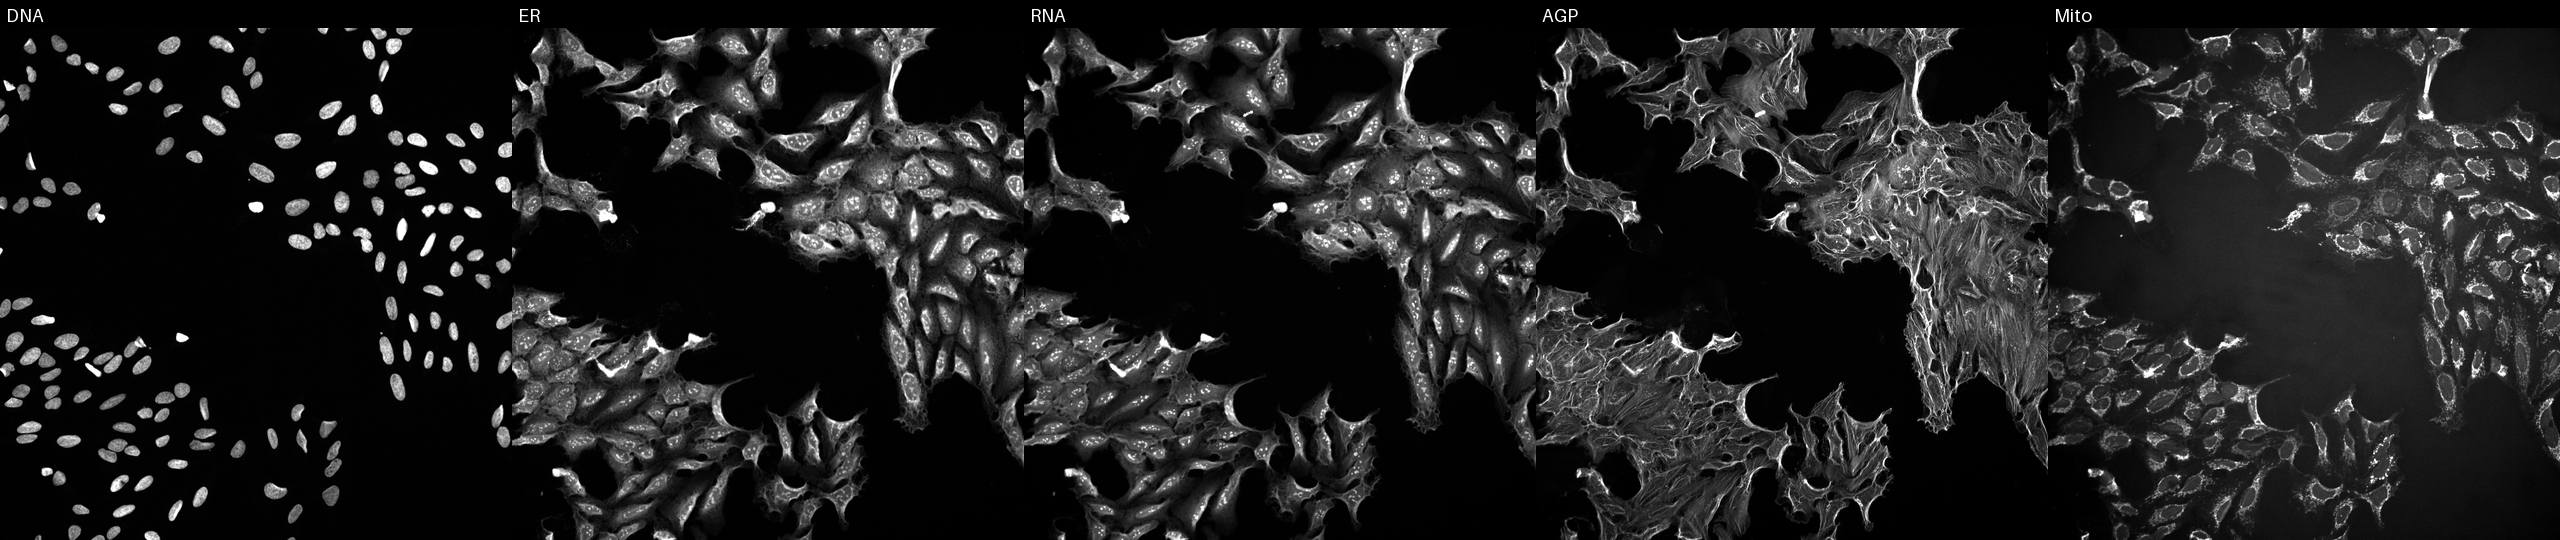
High-content fluorescence microscopy (Cell Painting). Cell line: U2OS. Perturbation: exposed to a small-molecule compound (JUMP id JCP2022_007175). Panels show, left to right, DNA, ER, RNA, AGP, and Mito. Source 10, plate Dest210726-160150, well N04.